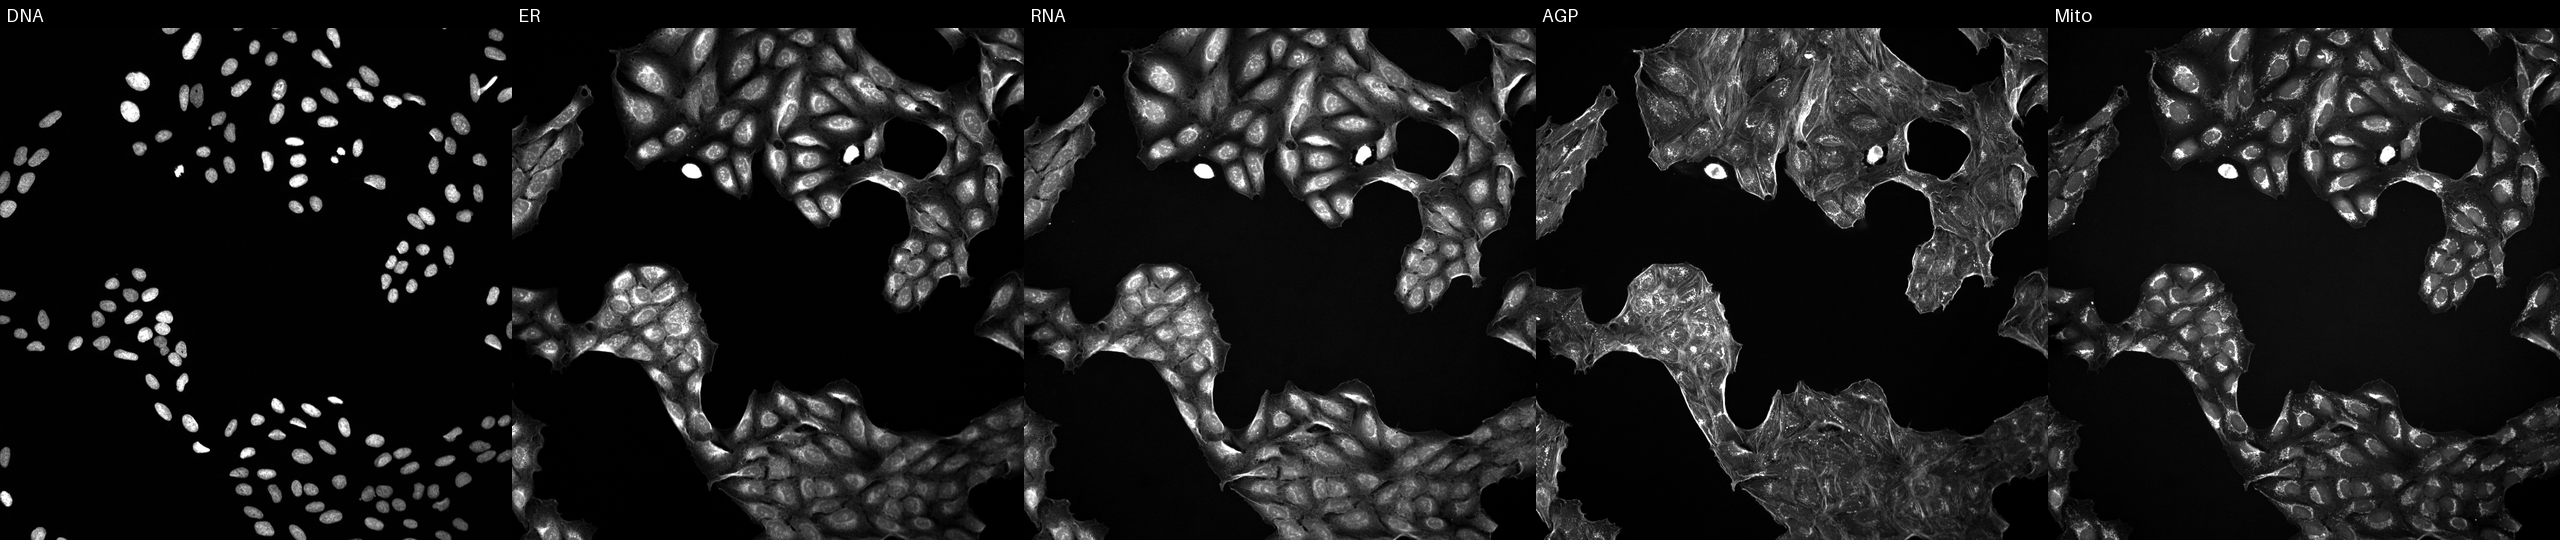
This image strip shows the five Cell Painting channels for a single field of U2OS cells treated with a small-molecule compound (JUMP id JCP2022_061421). From left to right: DNA (nuclei); ER (endoplasmic reticulum); RNA (nucleoli and cytoplasmic RNA); AGP (actin cytoskeleton, Golgi, and plasma membrane); Mito (mitochondria). Source 5, plate ACPJUM012, well A21.